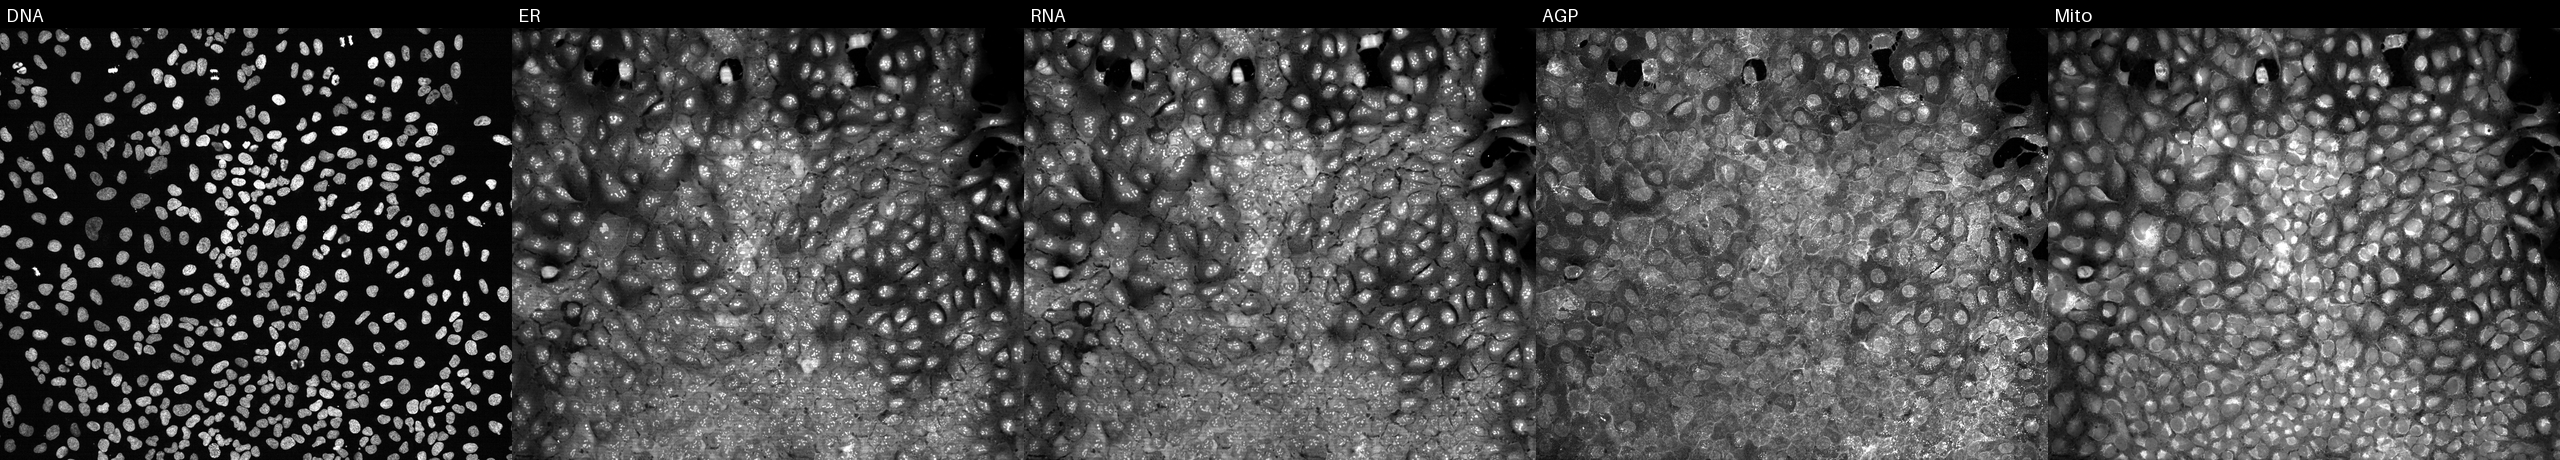
U2OS cells, Cell Painting assay, with PLA2G4F knocked out by CRISPR (JUMP id JCP2022_805229). The five panels, left to right, show DNA, ER, RNA, AGP, and Mito. Each panel is percentile-stretched 16-bit fluorescence.